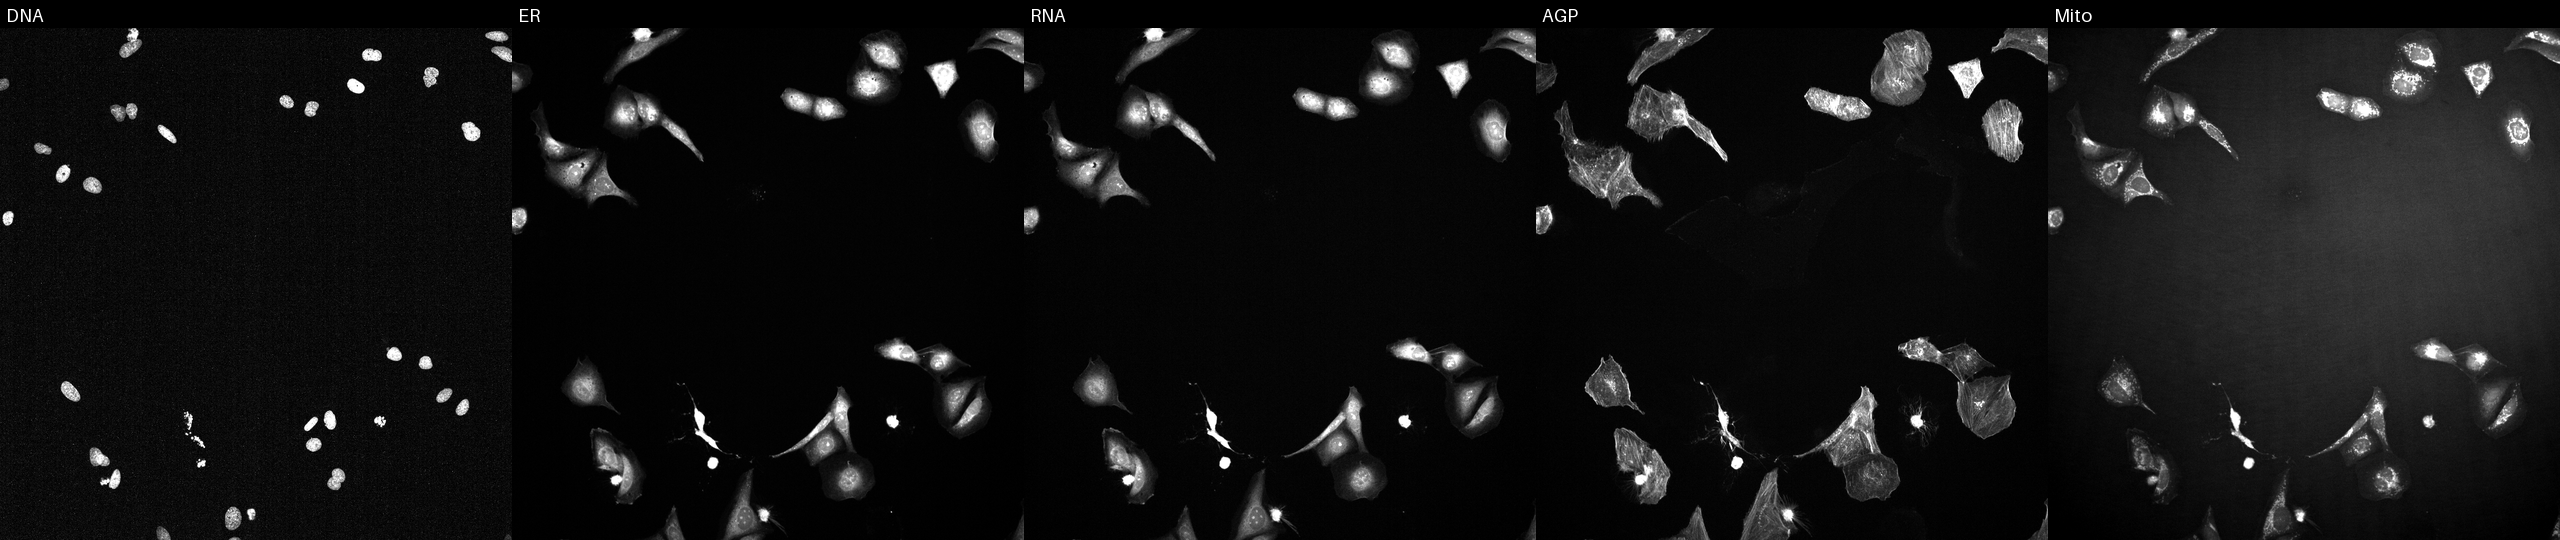
This image strip shows the five Cell Painting channels for a single field of U2OS cells perturbed with a small-molecule compound (InChIKey AYCPARAPKDAOEN-UHFFFAOYSA-N) [SMILES: Cc1nc(=Nc2[nH]nc3c2CN(C(=O)NC(CN(C)C)c2ccccc2)C3(C)C)c2sccc2[nH]1] (JUMP id JCP2022_004587). From left to right: DNA (nuclei); ER (endoplasmic reticulum); RNA (nucleoli and cytoplasmic RNA); AGP (actin cytoskeleton, Golgi, and plasma membrane); Mito (mitochondria). Source 2, plate 1053599503, well M11.